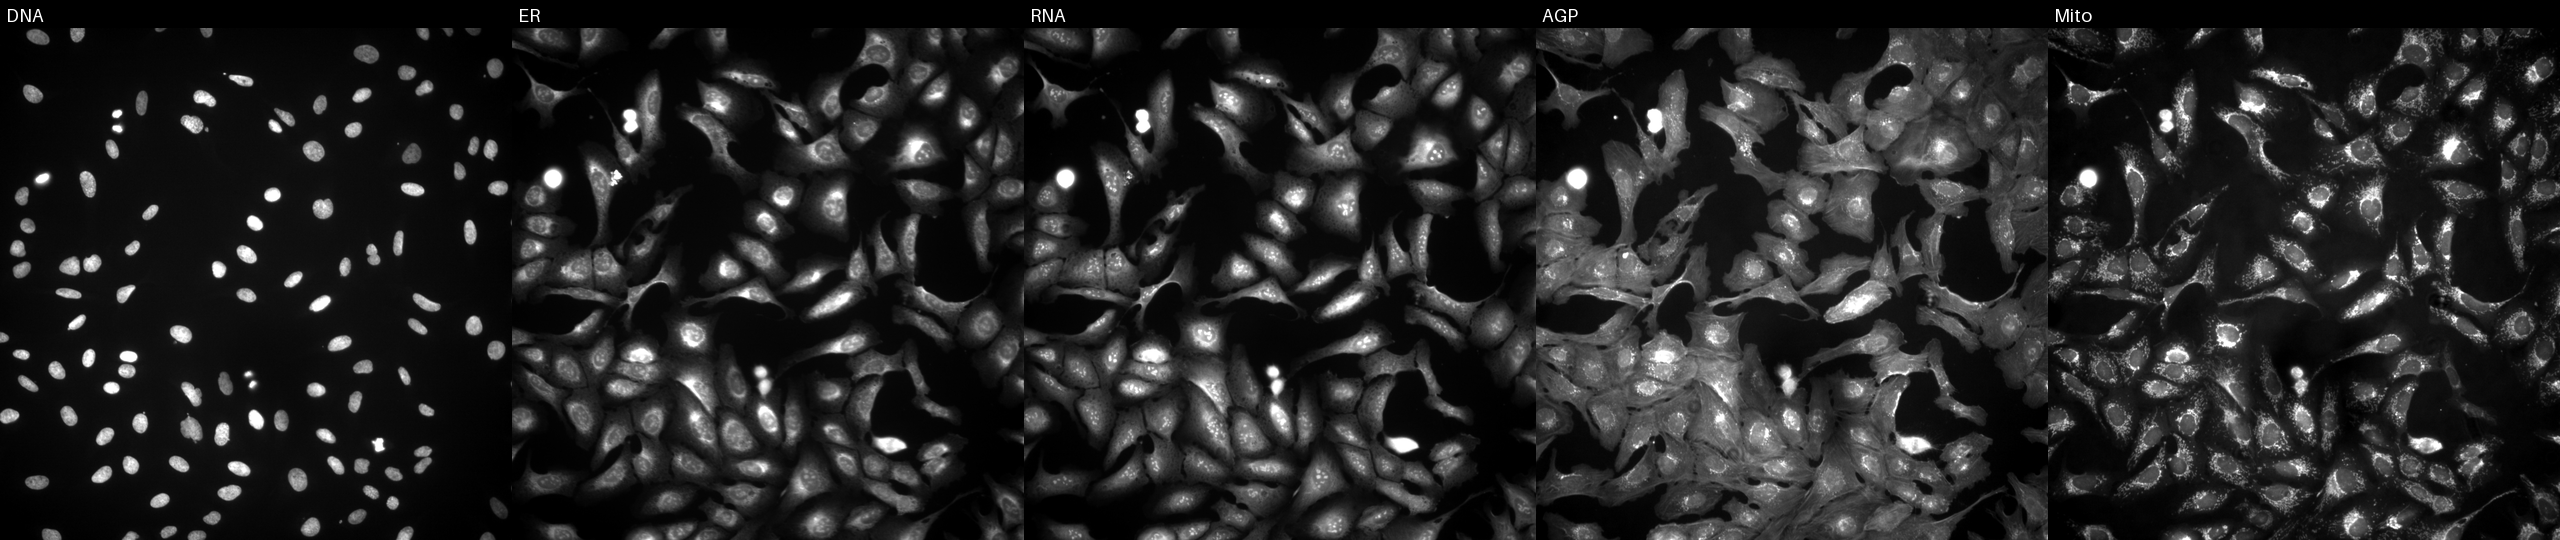
JUMP Cell Painting — ORF plate. U2OS cells untreated (empty-well control) (JUMP id JCP2022_999999). The five panels, left to right, show Hoechst 33342, concanavalin A, SYTO 14, phalloidin and WGA, MitoTracker. Source 4, plate BR00124790, well A24.